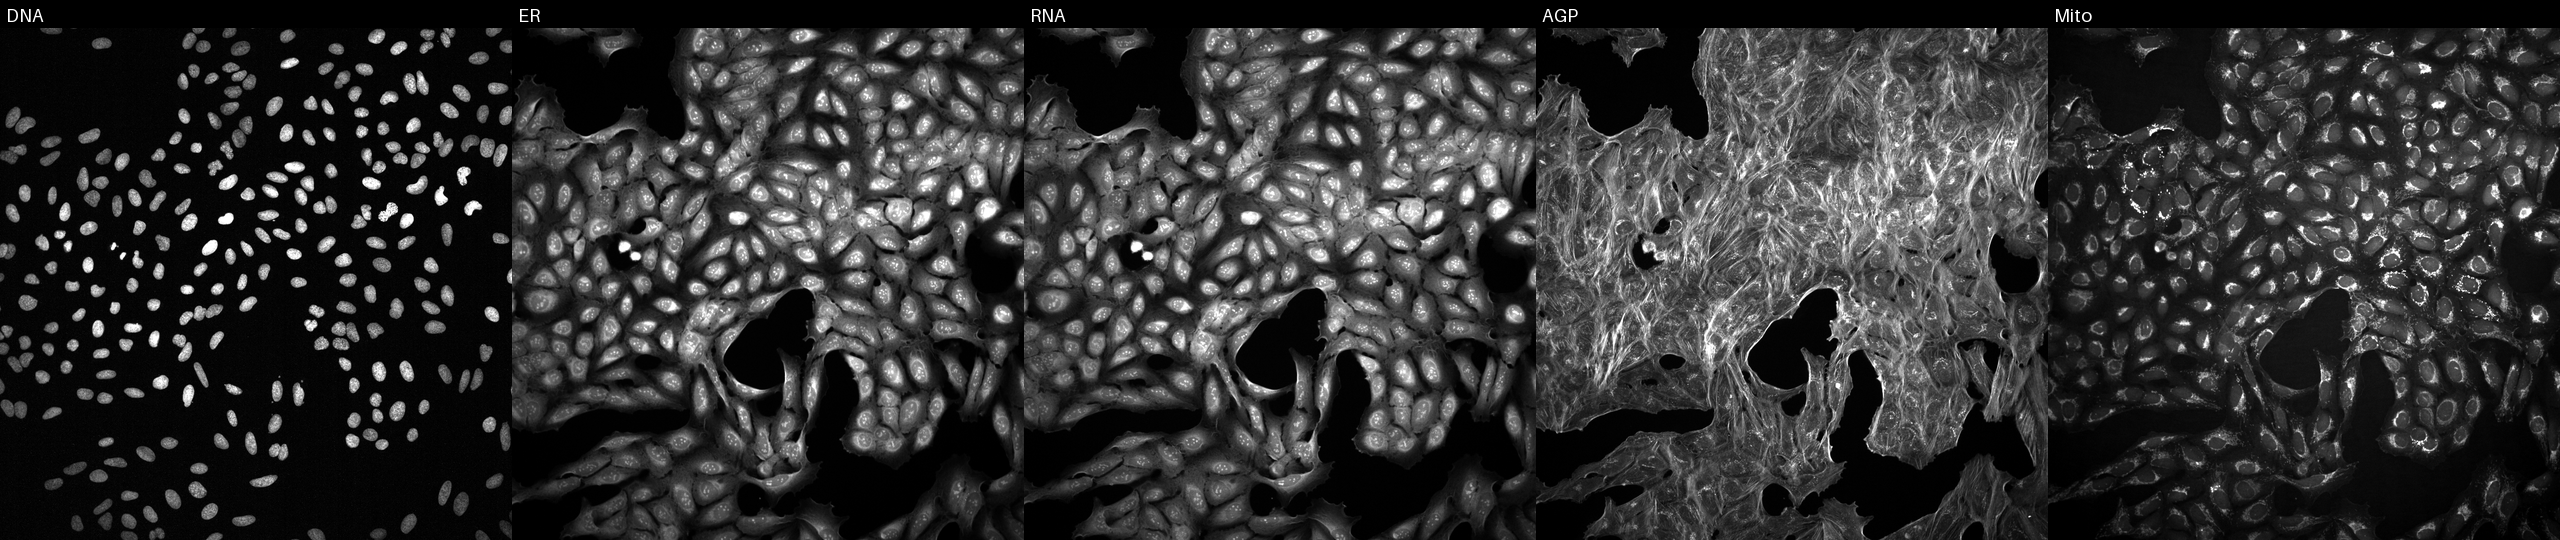
U2OS cells, Cell Painting assay, exposed to a small-molecule compound (InChIKey KMSMPFAZCACHGL-UHFFFAOYSA-N) (JUMP id JCP2022_045626). Channels (left→right): DNA (nuclei); ER (endoplasmic reticulum); RNA (nucleoli and cytoplasmic RNA); AGP (actin cytoskeleton, Golgi, and plasma membrane); Mito (mitochondria). Each panel is percentile-stretched 16-bit fluorescence.